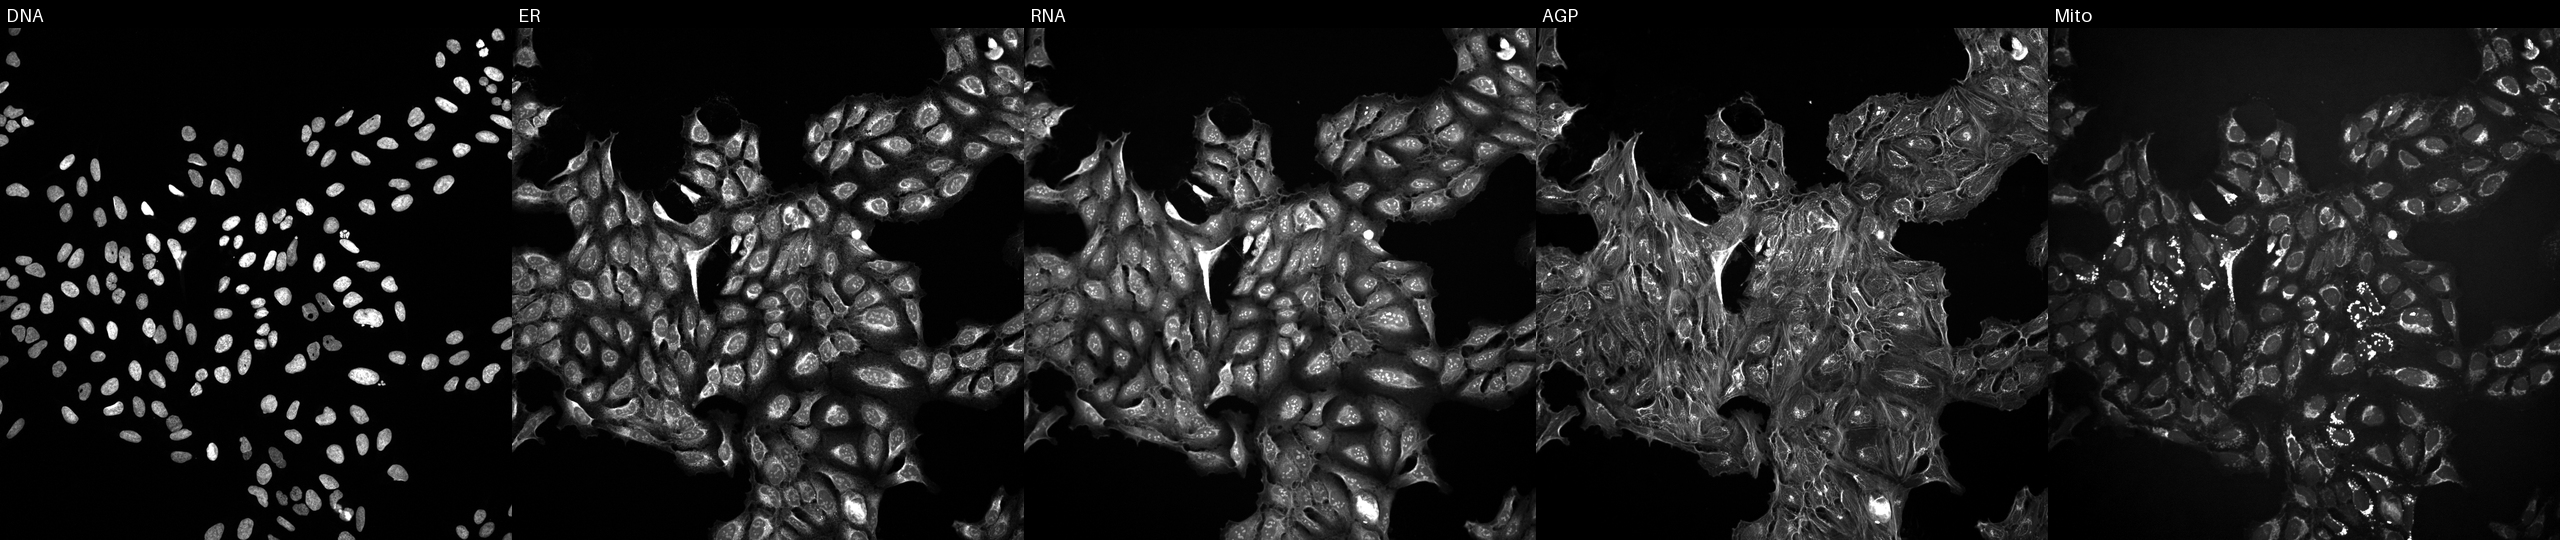
From left to right: DNA (nuclei); ER (endoplasmic reticulum); RNA (nucleoli and cytoplasmic RNA); AGP (actin cytoskeleton, Golgi, and plasma membrane); Mito (mitochondria). U2OS osteosarcoma cells exposed to a small-molecule compound (JUMP id JCP2022_065098). Cell Painting assay, JUMP-CP dataset.